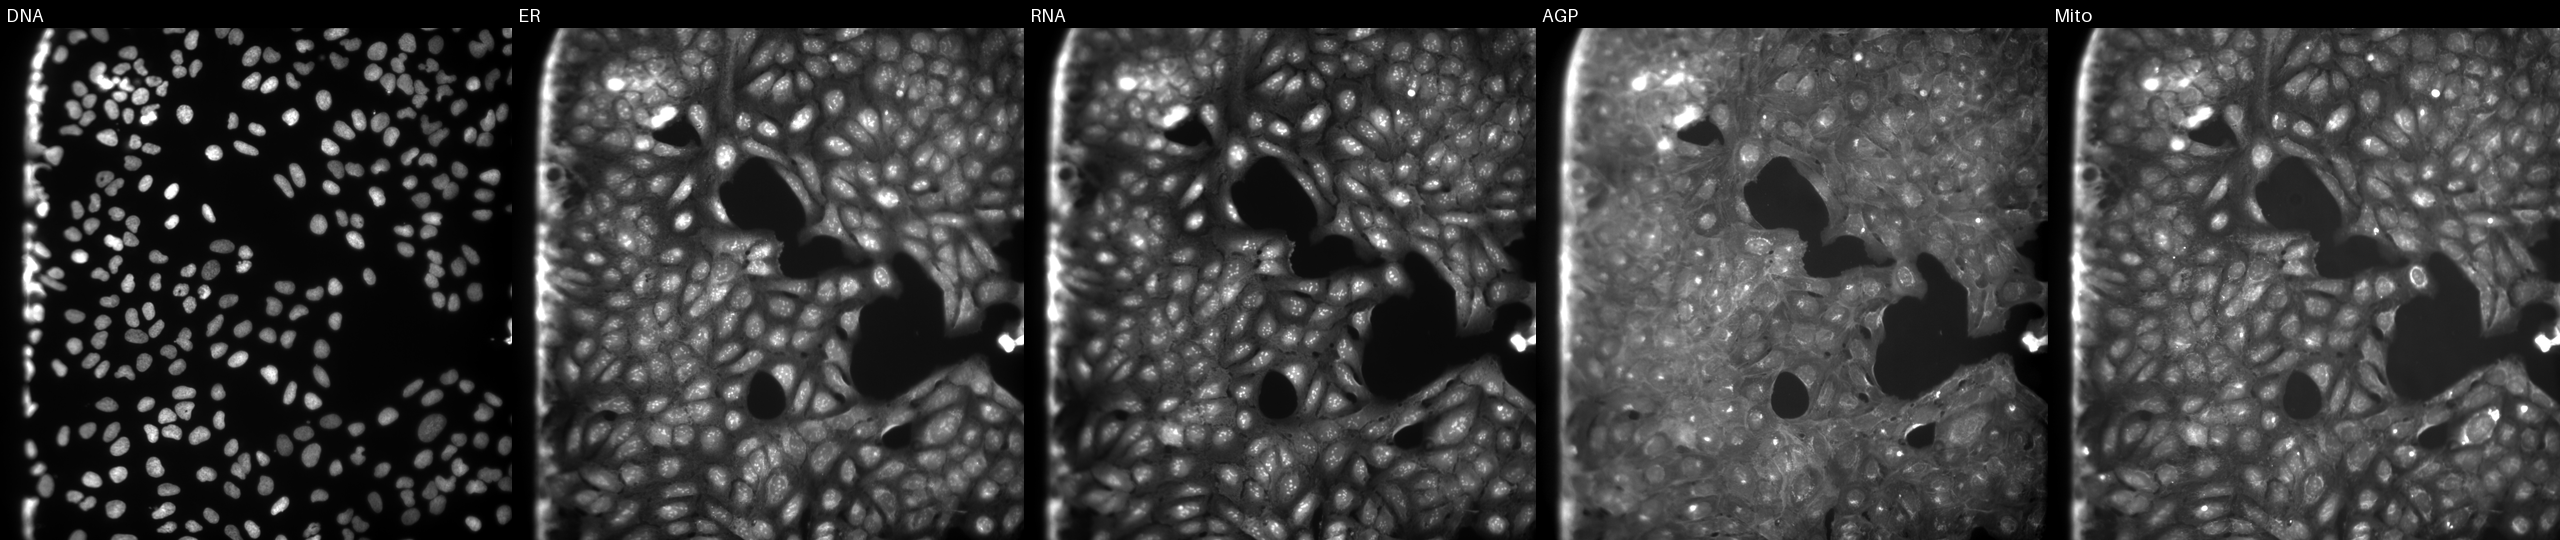
This image strip shows the five Cell Painting channels for a single field of U2OS cells treated with aloxistatin (positive-control compound) (JUMP id JCP2022_085227). Panels show, left to right, DNA, ER, RNA, AGP, and Mito. Source 9, plate GR00003382, well Q01.